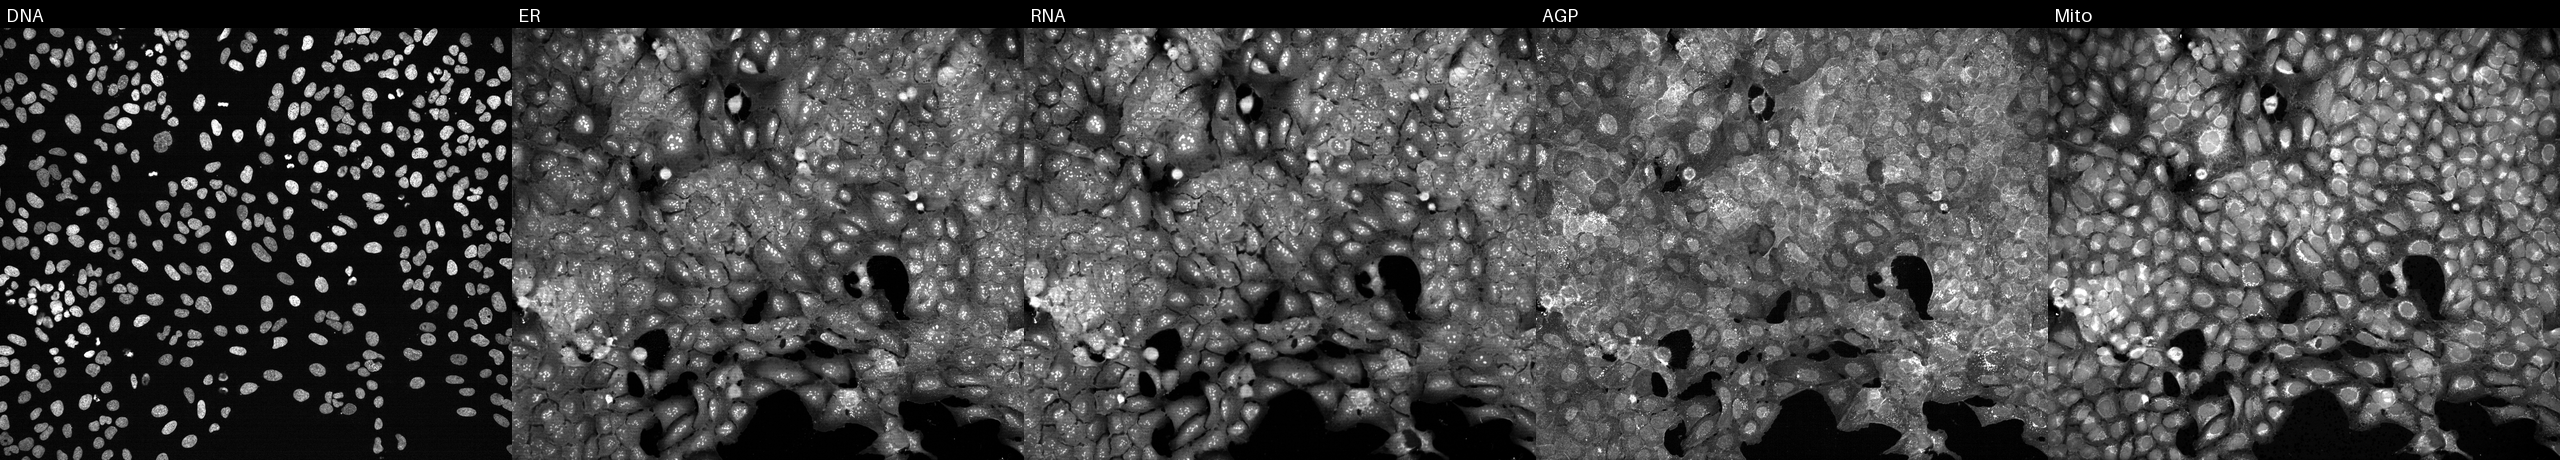
U2OS cells, Cell Painting assay, with ENTPD7 knocked out by CRISPR (JUMP id JCP2022_802127). Channels (left→right): Hoechst 33342, concanavalin A, SYTO 14, phalloidin and WGA, MitoTracker. Each panel is percentile-stretched 16-bit fluorescence. Source 13, plate CP-CC9-R1-02, well D08.